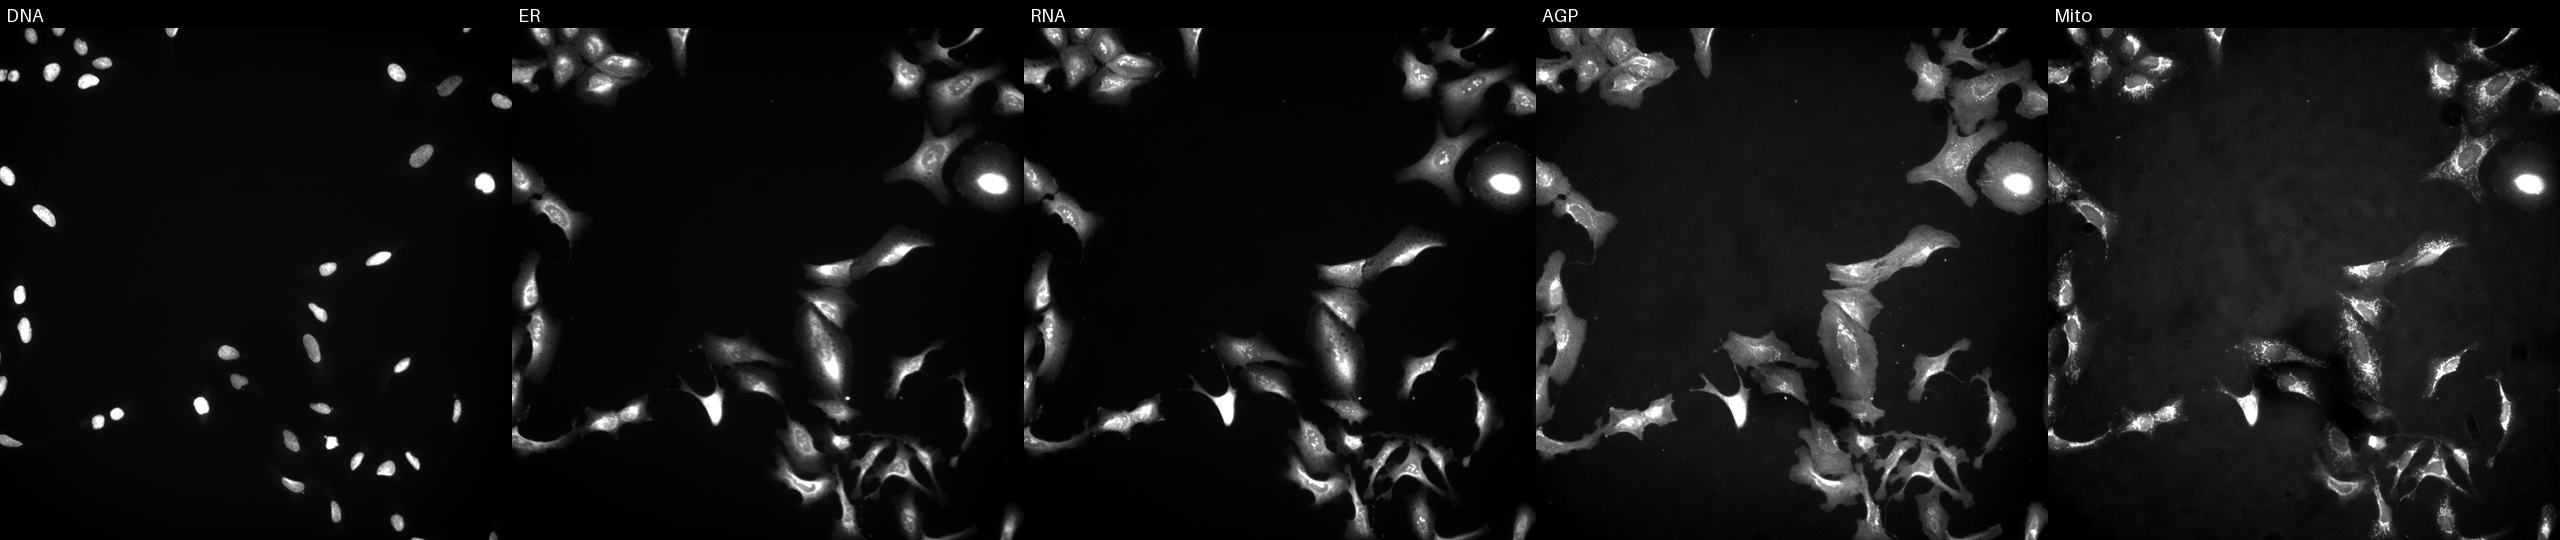
U2OS cells, Cell Painting assay, with CDK5RAP3 overexpressed (ORF) (JUMP id JCP2022_908423). The five panels, left to right, show DNA (nuclei); ER (endoplasmic reticulum); RNA (nucleoli and cytoplasmic RNA); AGP (actin cytoskeleton, Golgi, and plasma membrane); Mito (mitochondria). Each panel is percentile-stretched 16-bit fluorescence.